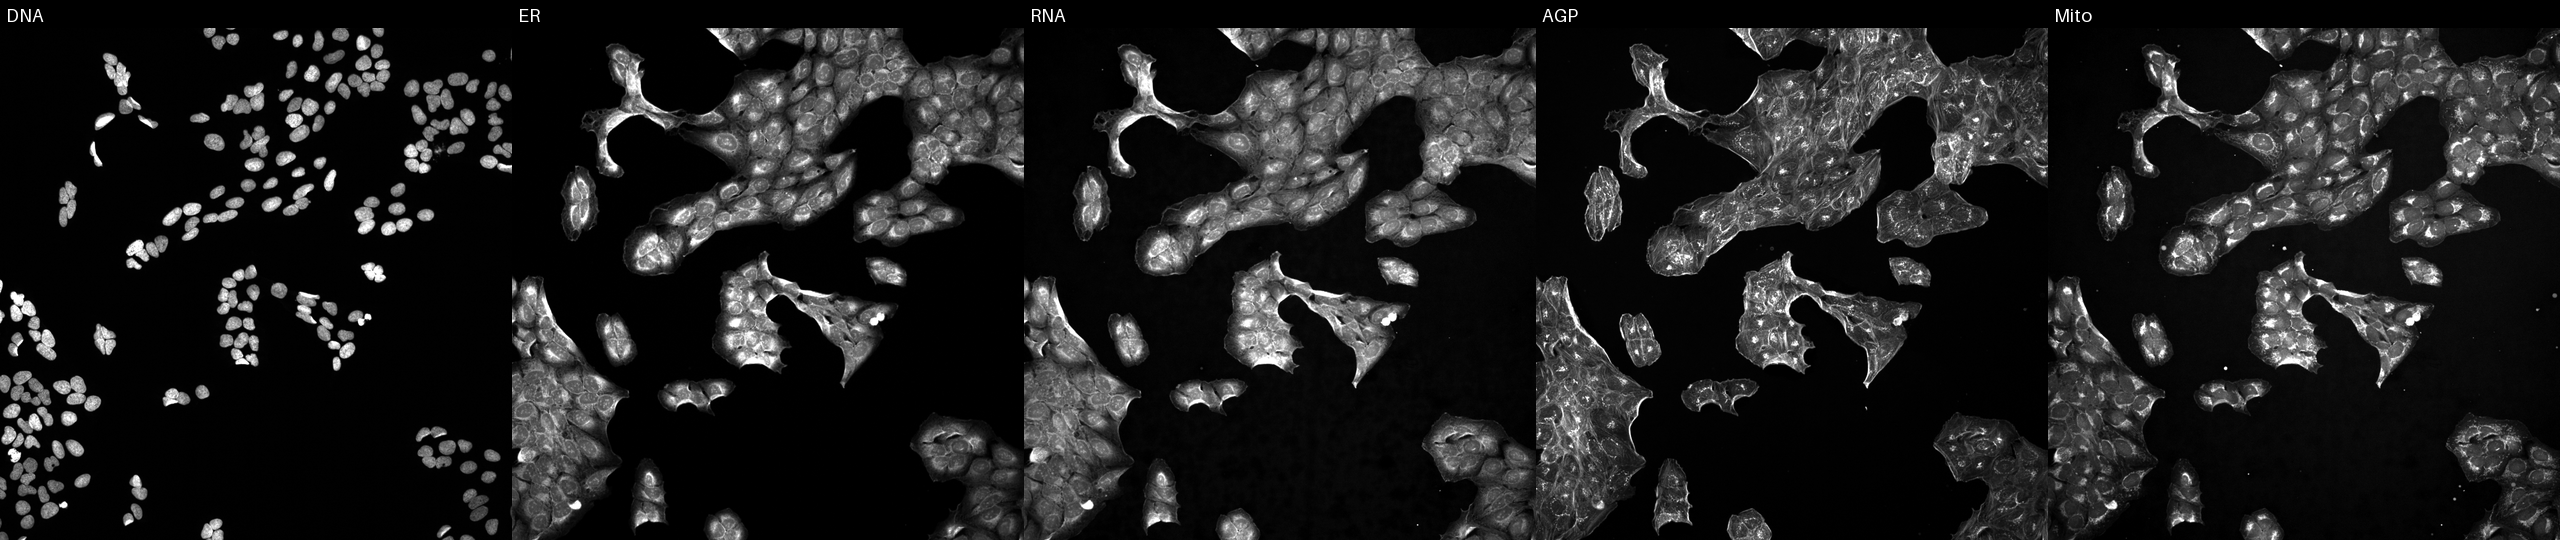
JUMP Cell Painting — TARGET2 plate. U2OS cells perturbed with a small-molecule compound (InChIKey ZVPDNRVYHLRXLX-UHFFFAOYSA-N). Channels (left→right): DNA, ER, RNA, AGP, and Mito.